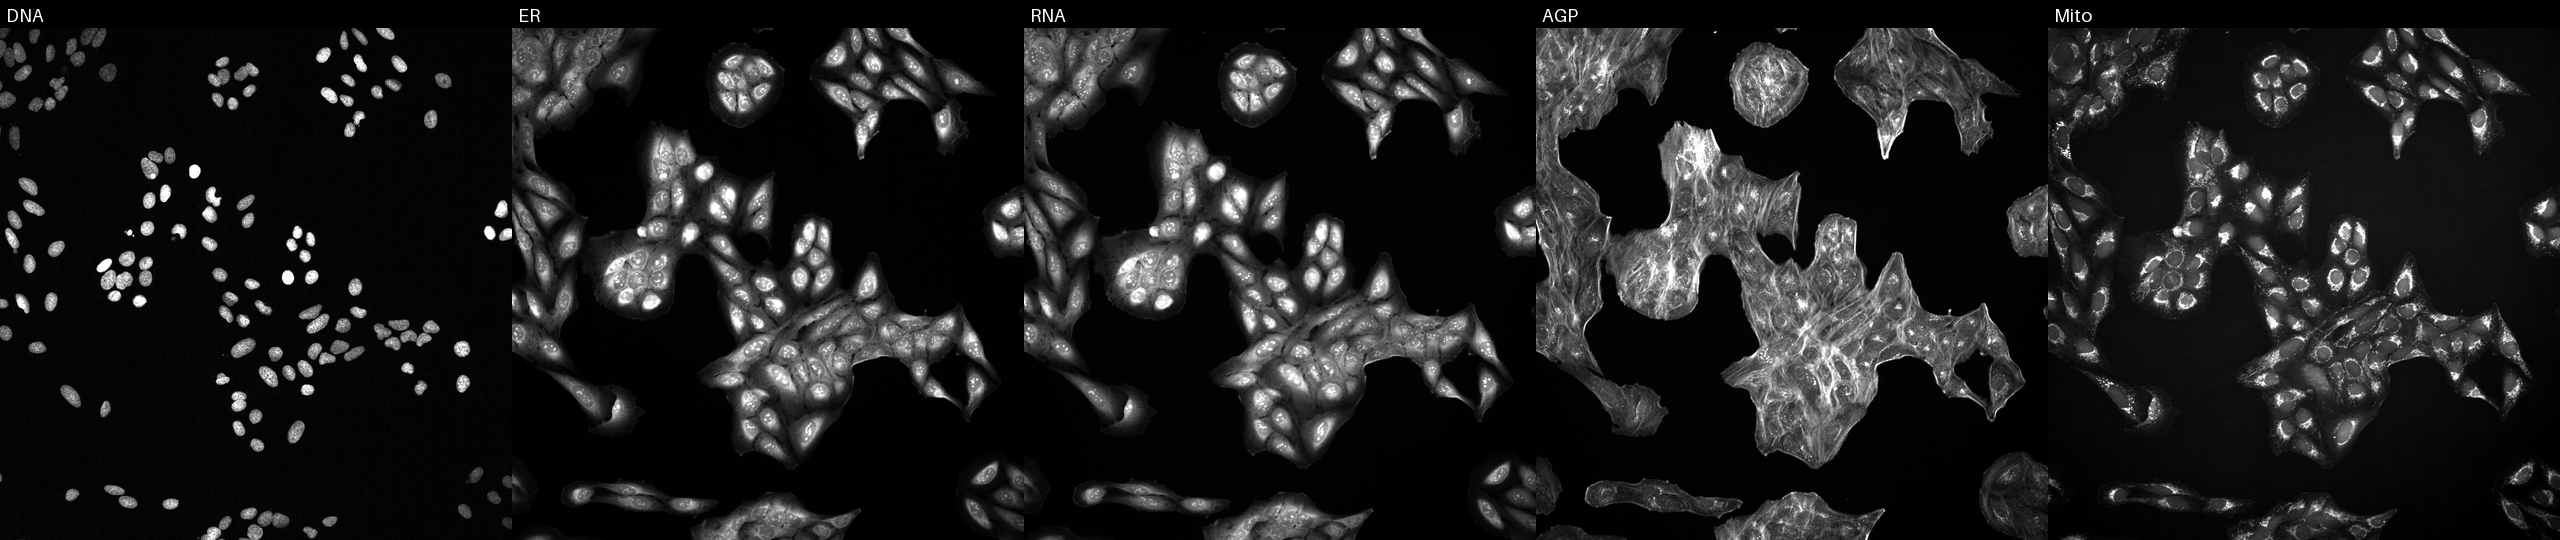
High-content fluorescence microscopy (Cell Painting). Cell line: U2OS. Perturbation: with an unidentified perturbation (not annotated in JUMP metadata). Channels (left→right): DNA, ER, RNA, AGP, and Mito.